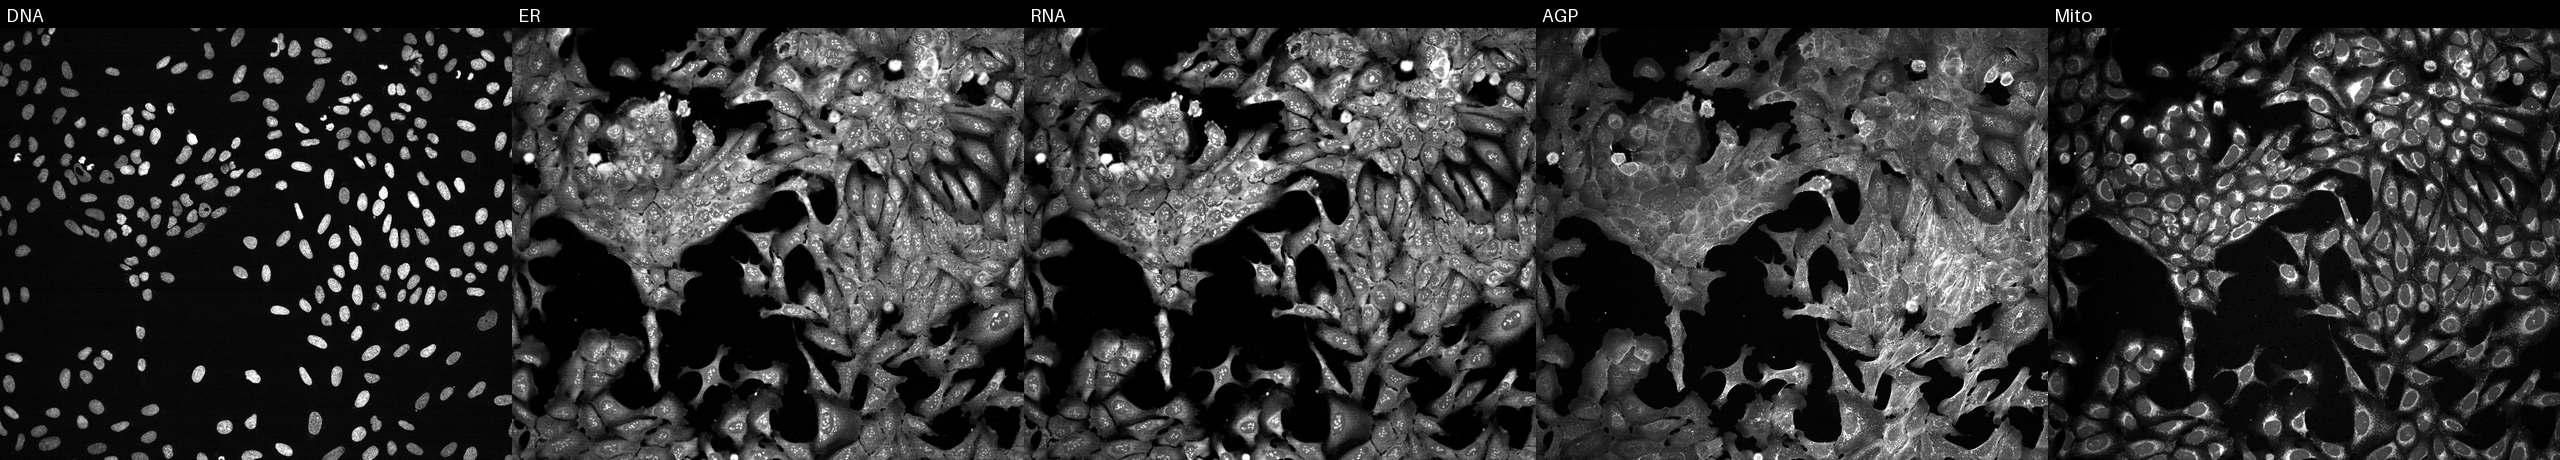
This image strip shows the five Cell Painting channels for a single field of U2OS cells CRISPR-edited to disrupt CRMP1 (JUMP id JCP2022_801512). Channels (left→right): DNA (nuclei); ER (endoplasmic reticulum); RNA (nucleoli and cytoplasmic RNA); AGP (actin cytoskeleton, Golgi, and plasma membrane); Mito (mitochondria).